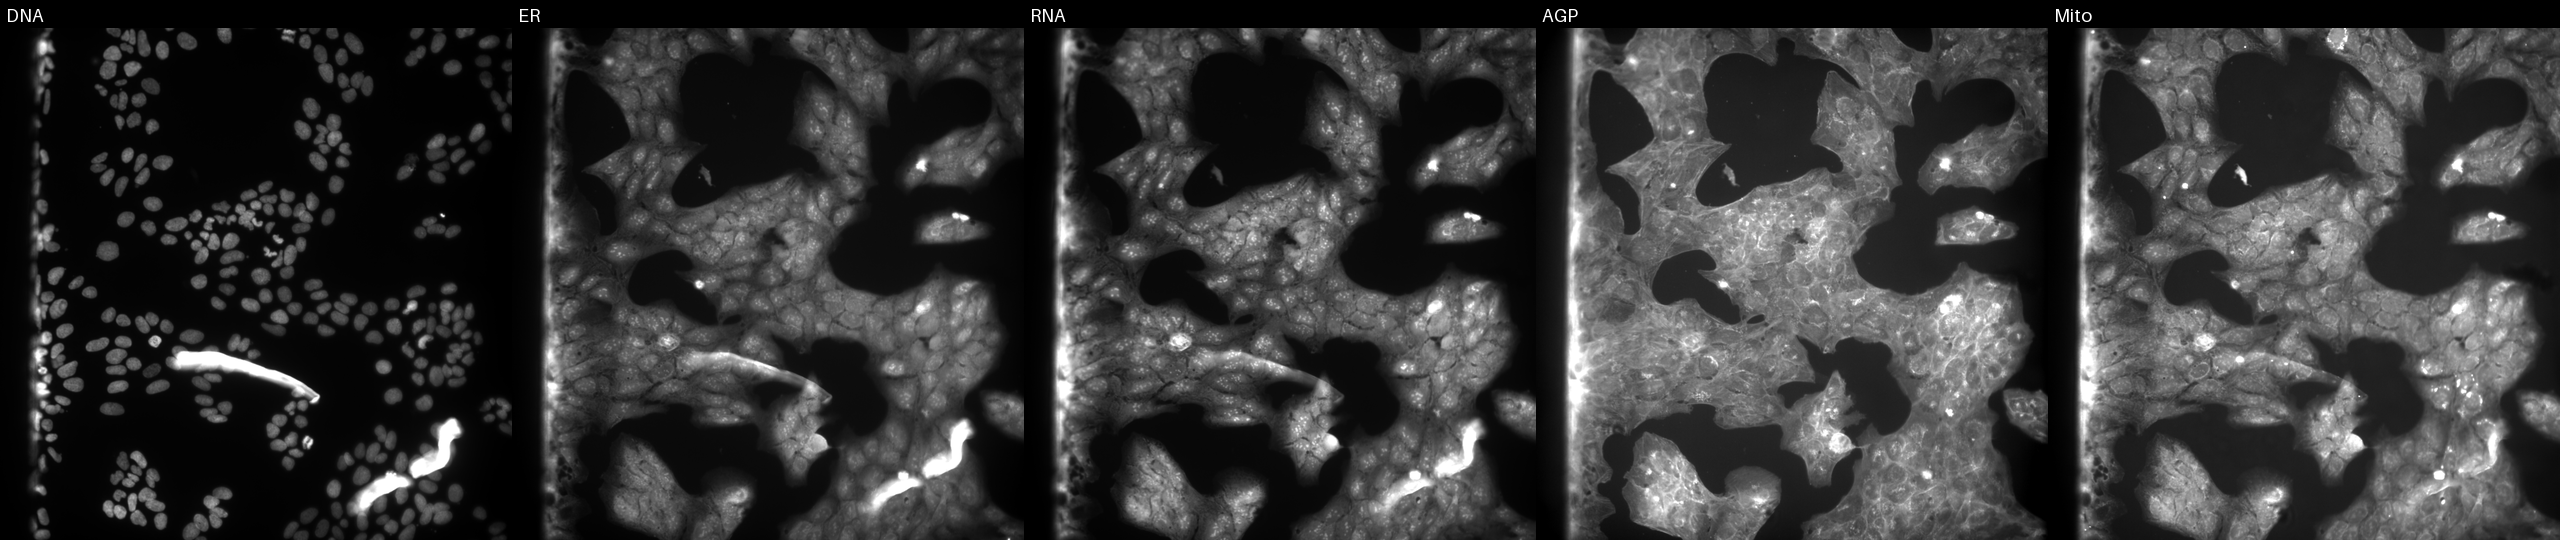
High-content fluorescence microscopy (Cell Painting). Cell line: U2OS. Perturbation: exposed to a small-molecule compound (InChIKey IBCXZJCWDGCXQT-UHFFFAOYSA-N). Channels (left→right): DNA (nuclei); ER (endoplasmic reticulum); RNA (nucleoli and cytoplasmic RNA); AGP (actin cytoskeleton, Golgi, and plasma membrane); Mito (mitochondria).